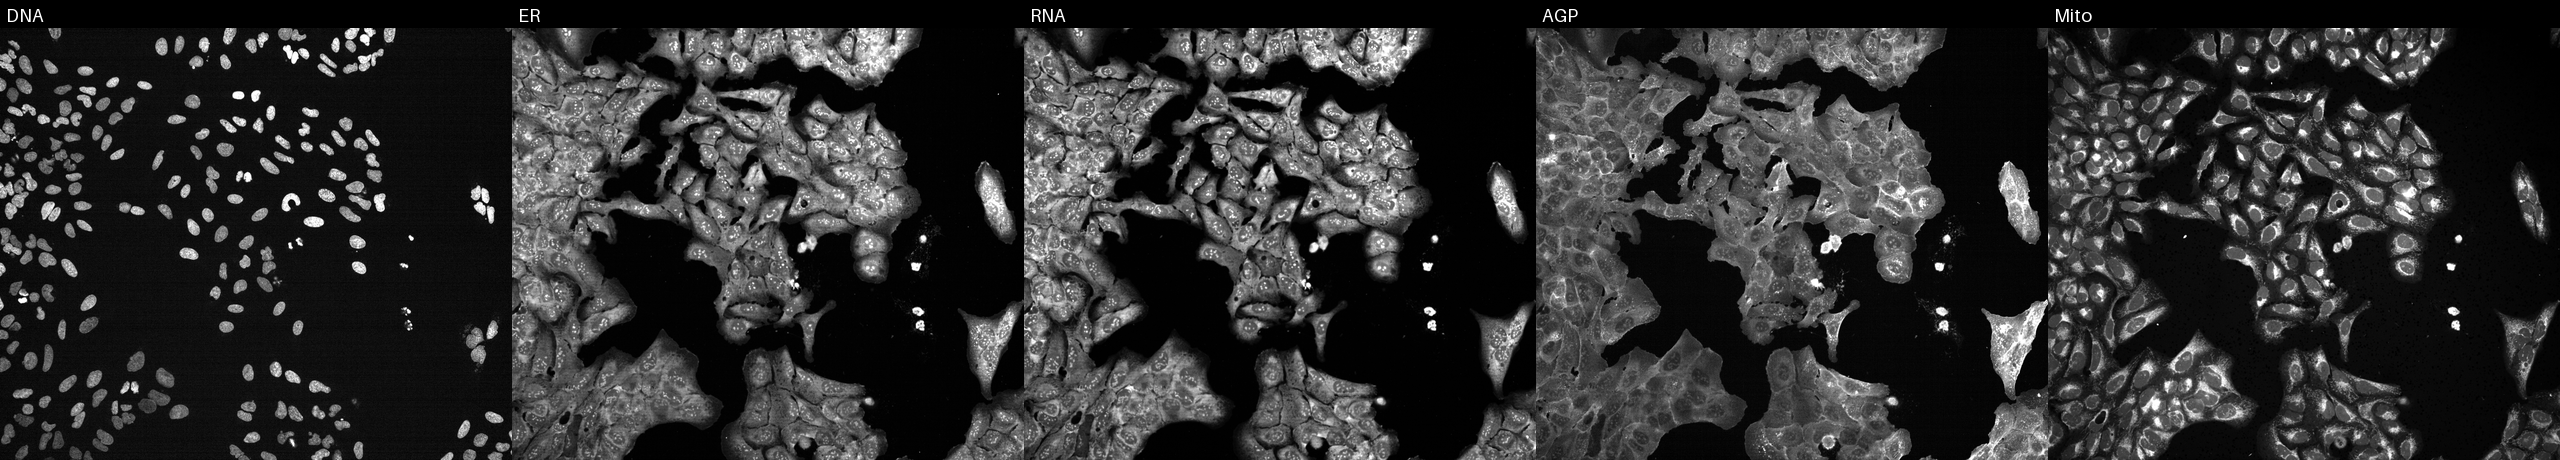
U2OS cells, Cell Painting assay, CRISPR-edited to disrupt ANKRD55 (JUMP id JCP2022_800478). Channels (left→right): DNA (nuclei); ER (endoplasmic reticulum); RNA (nucleoli and cytoplasmic RNA); AGP (actin cytoskeleton, Golgi, and plasma membrane); Mito (mitochondria). Each panel is percentile-stretched 16-bit fluorescence.